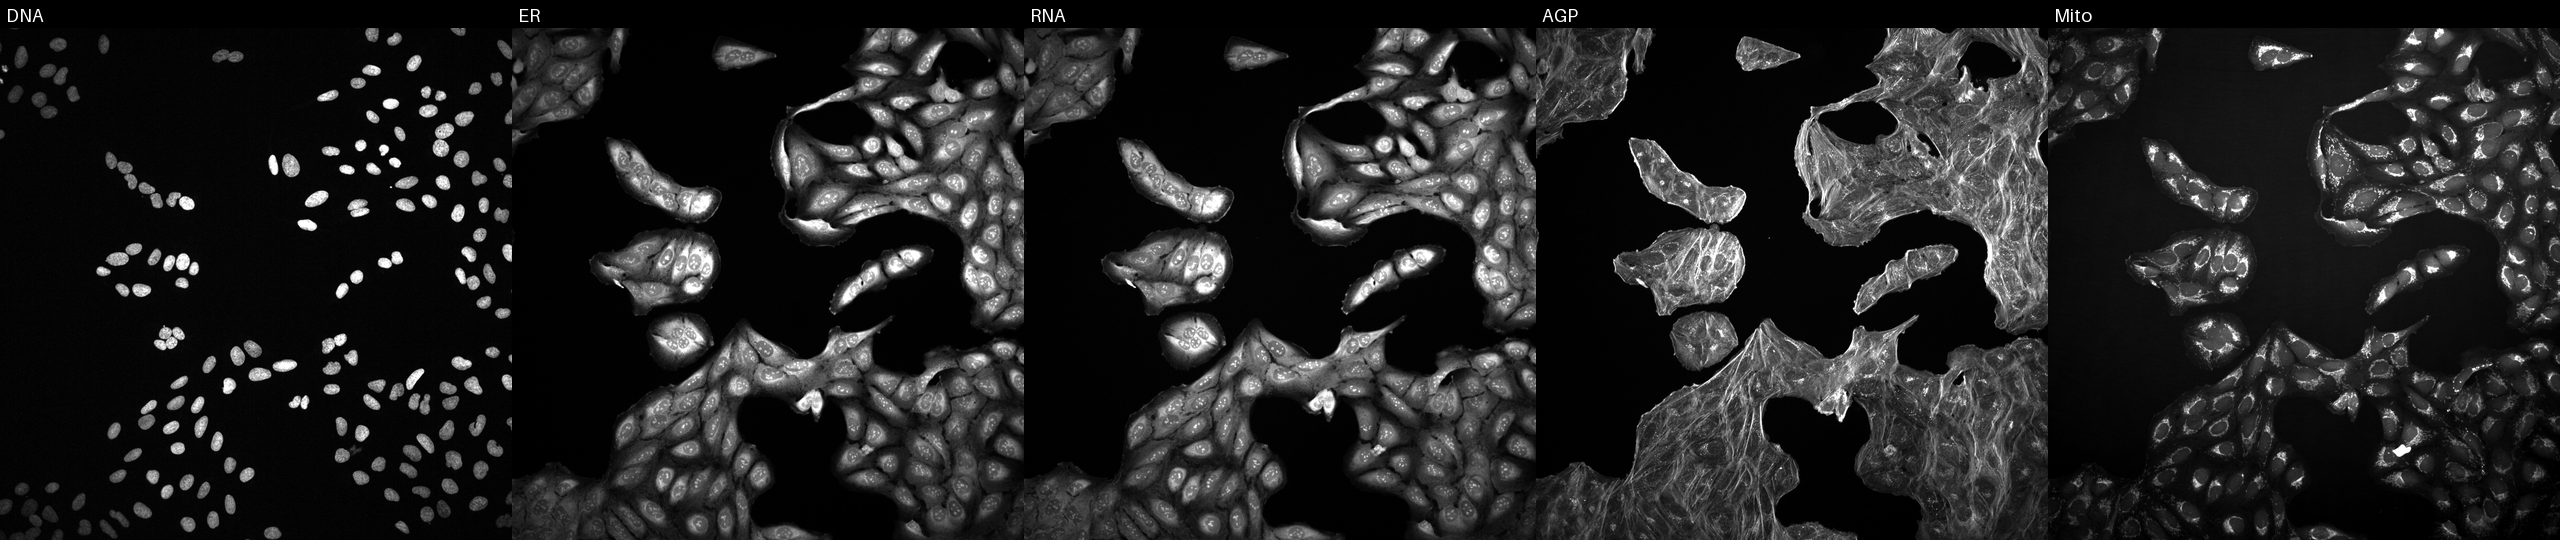
JUMP Cell Painting — TARGET2 plate. U2OS cells treated with a small-molecule compound (JUMP id JCP2022_068238). From left to right: DNA, ER, RNA, AGP, and Mito. Source 2, plate 1053597936, well F07.